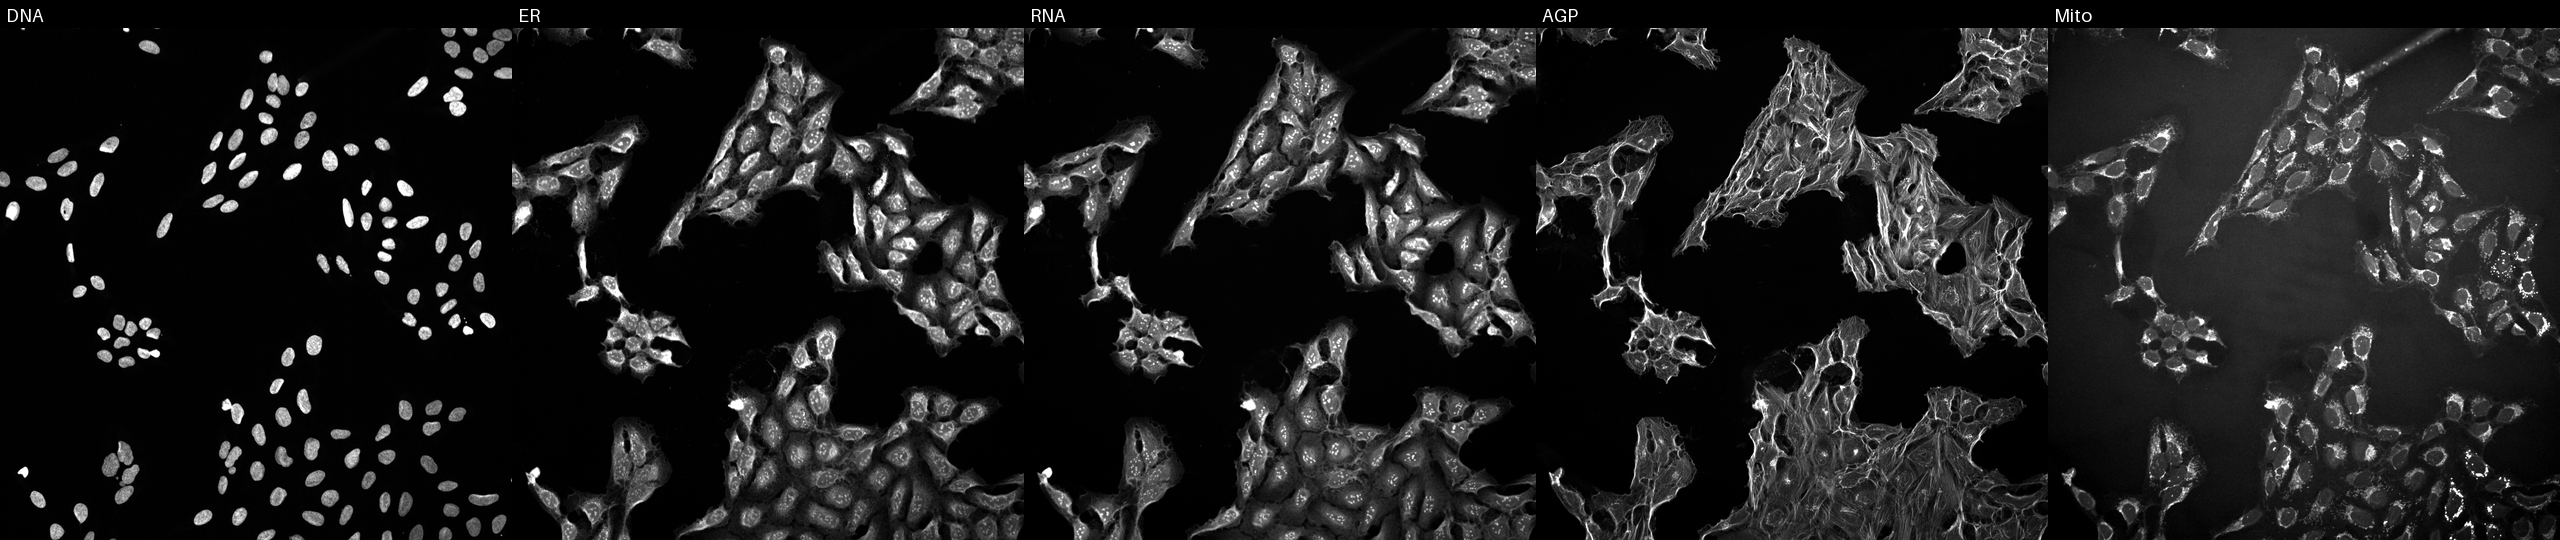
High-content fluorescence microscopy (Cell Painting). Cell line: U2OS. Perturbation: treated with a small-molecule compound (InChIKey RNSLRQNDXRSASX-UHFFFAOYSA-N) (JUMP id JCP2022_079562). The five panels, left to right, show DNA, ER, RNA, AGP, and Mito.